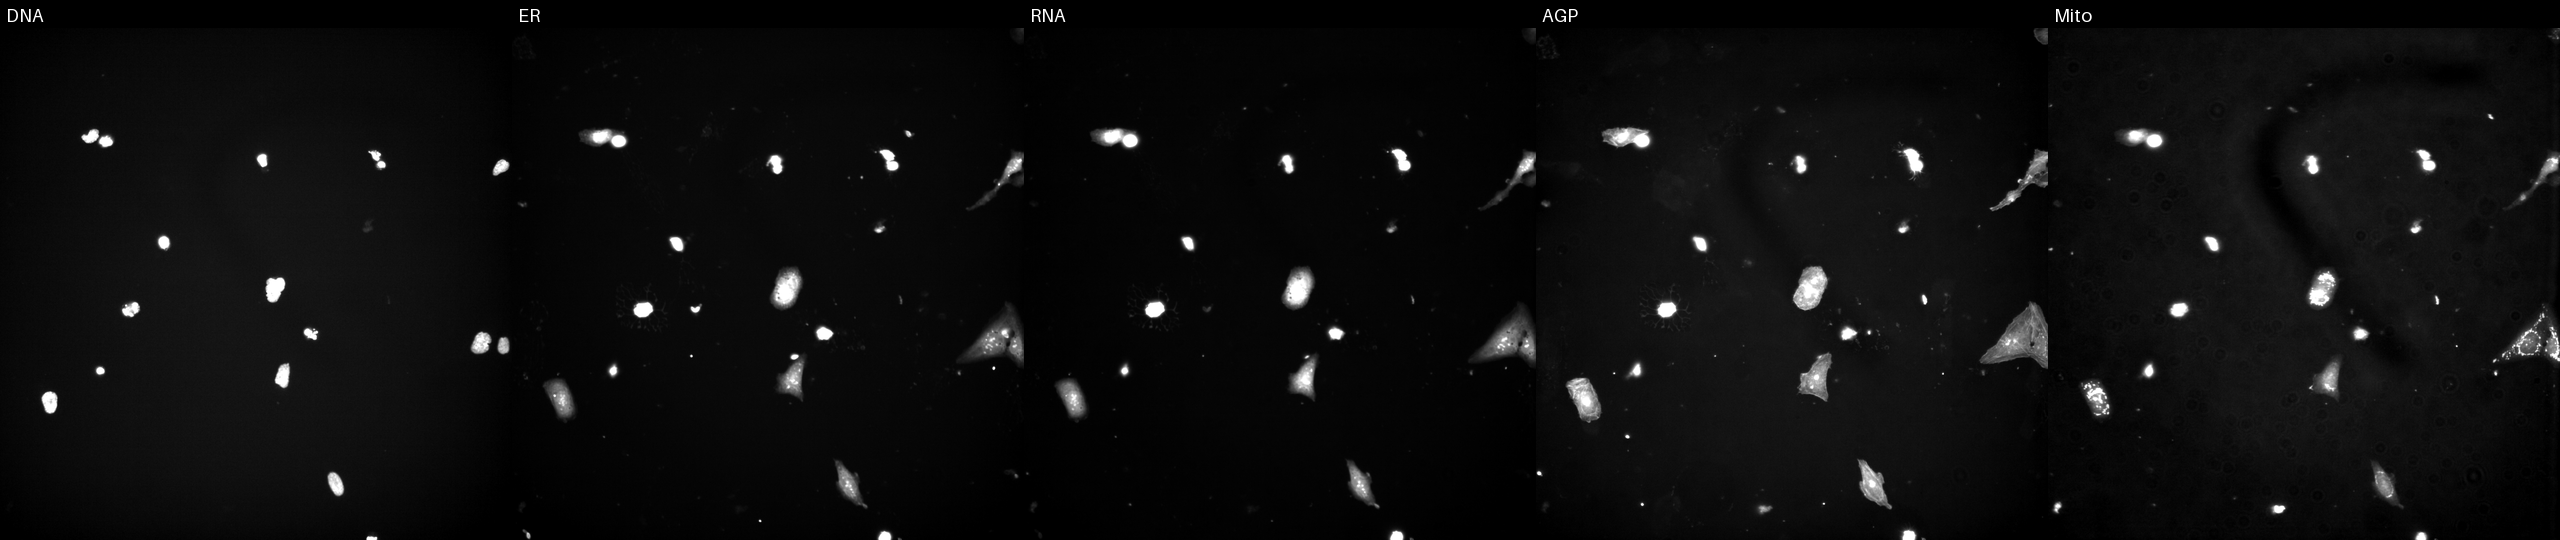
Channels (left→right): DNA (nuclei); ER (endoplasmic reticulum); RNA (nucleoli and cytoplasmic RNA); AGP (actin cytoskeleton, Golgi, and plasma membrane); Mito (mitochondria). U2OS osteosarcoma cells exposed to a small-molecule compound (InChIKey HYFHYPWGAURHIV-UHFFFAOYSA-N). Cell Painting assay, JUMP-CP dataset. Source 3, plate JCPQC053, well E10.